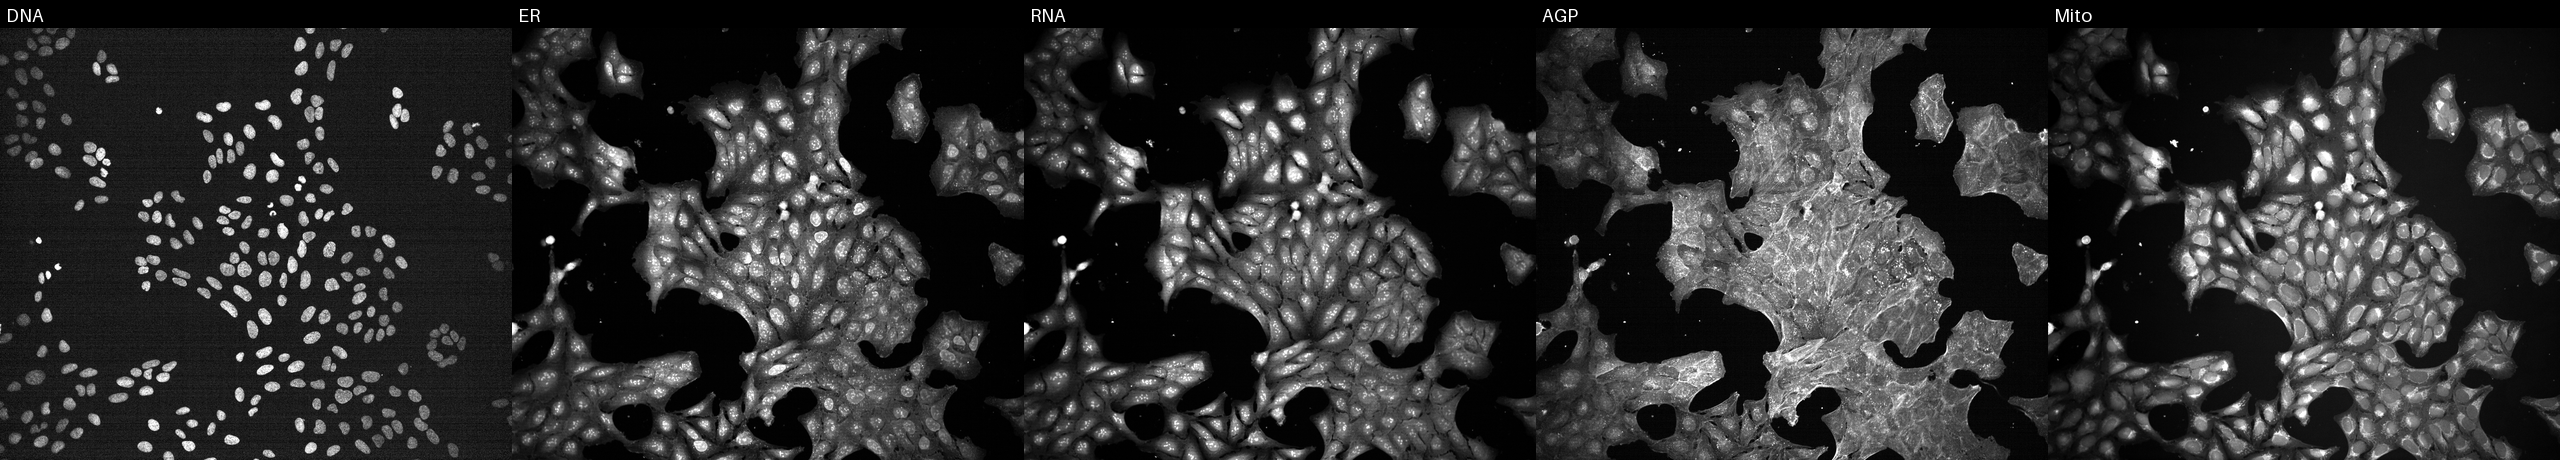
The five panels, left to right, show DNA, ER, RNA, AGP, and Mito. U2OS osteosarcoma cells exposed to a small-molecule compound (InChIKey IYAYHZZWYNXHEQ-UHFFFAOYSA-N). Cell Painting assay, JUMP-CP dataset. Source 7, plate CP1-SC1-25, well K23.